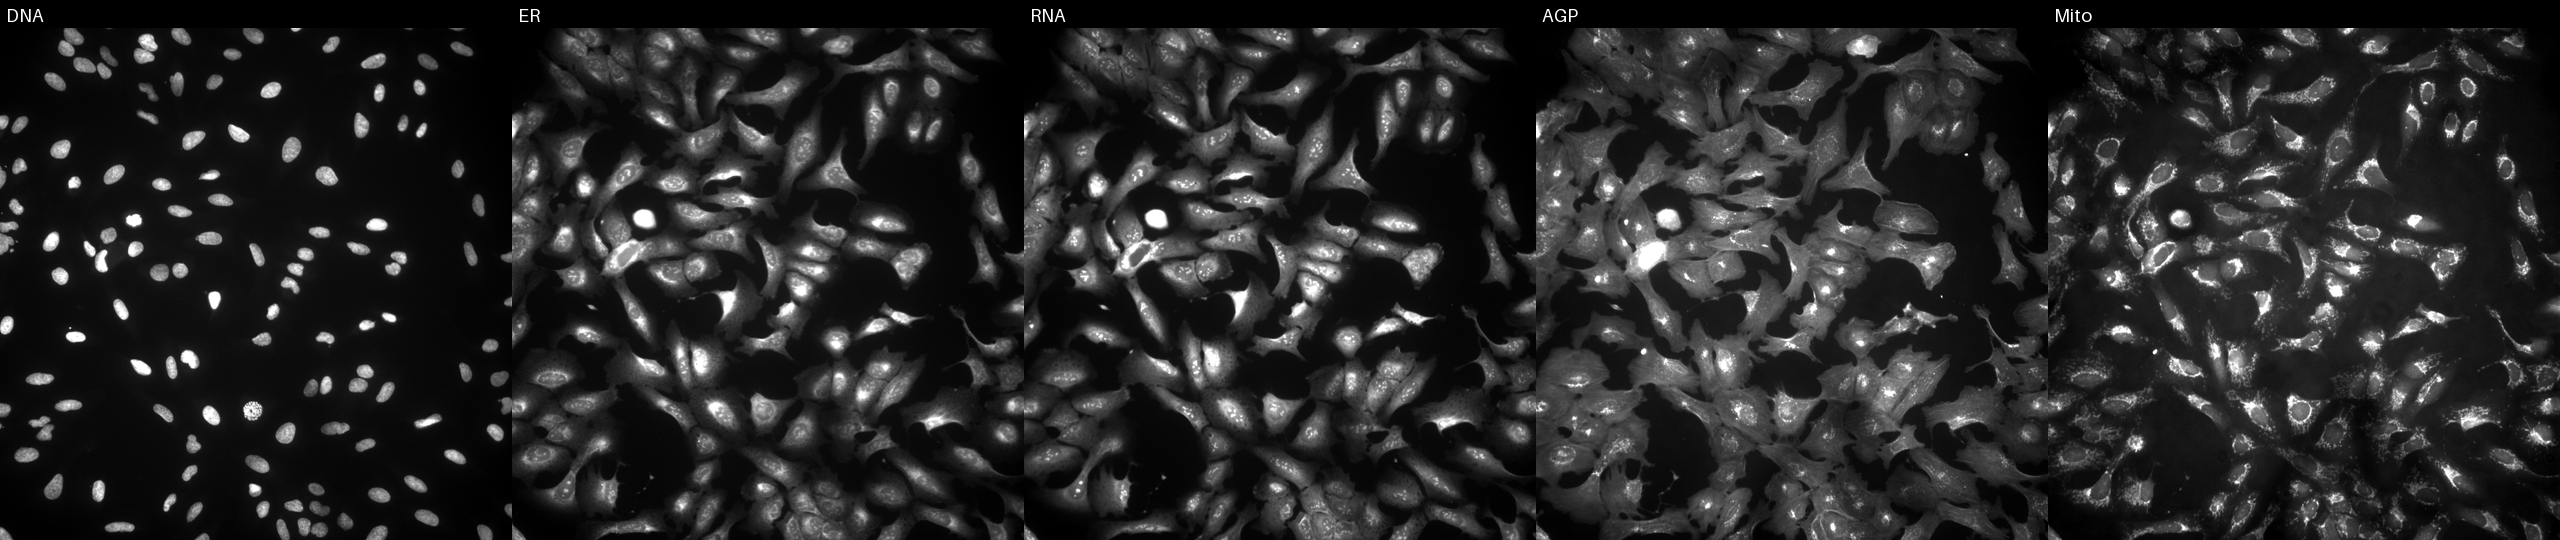
Five-channel Cell Painting image of U2OS cells overexpressing PVR via ORF transduction. The five panels, left to right, show DNA, ER, RNA, AGP, and Mito.